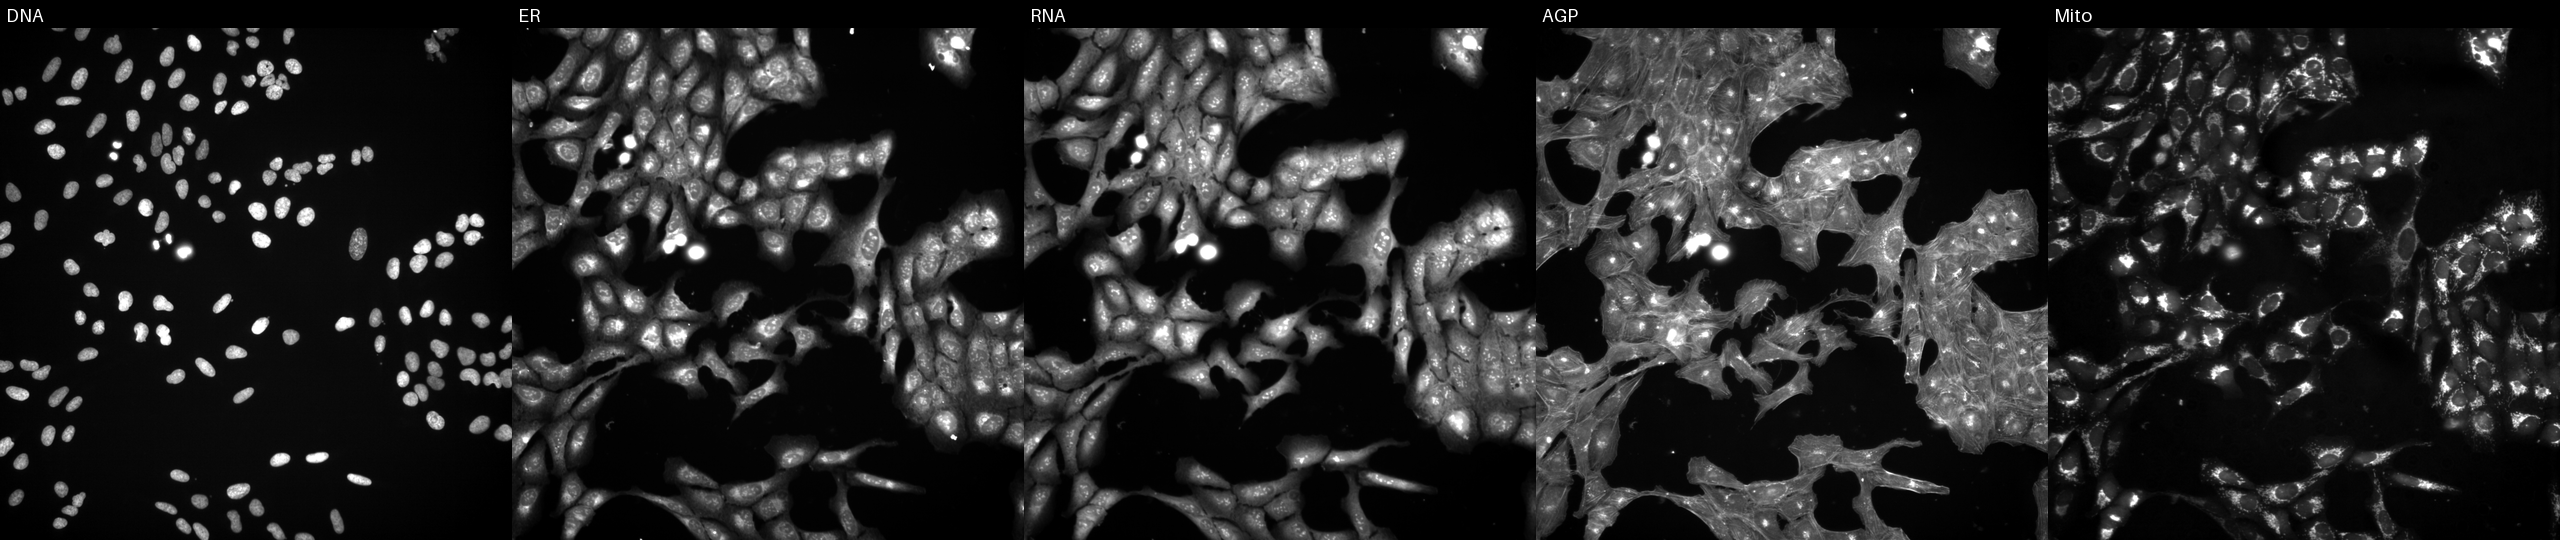
Five-channel Cell Painting image of U2OS cells exposed to a small-molecule compound (InChIKey LENZDBCJOHFCAS-UHFFFAOYSA-N) (JUMP id JCP2022_048928). The five panels, left to right, show DNA, ER, RNA, AGP, and Mito. Source 3, plate JCPQC053, well F02.